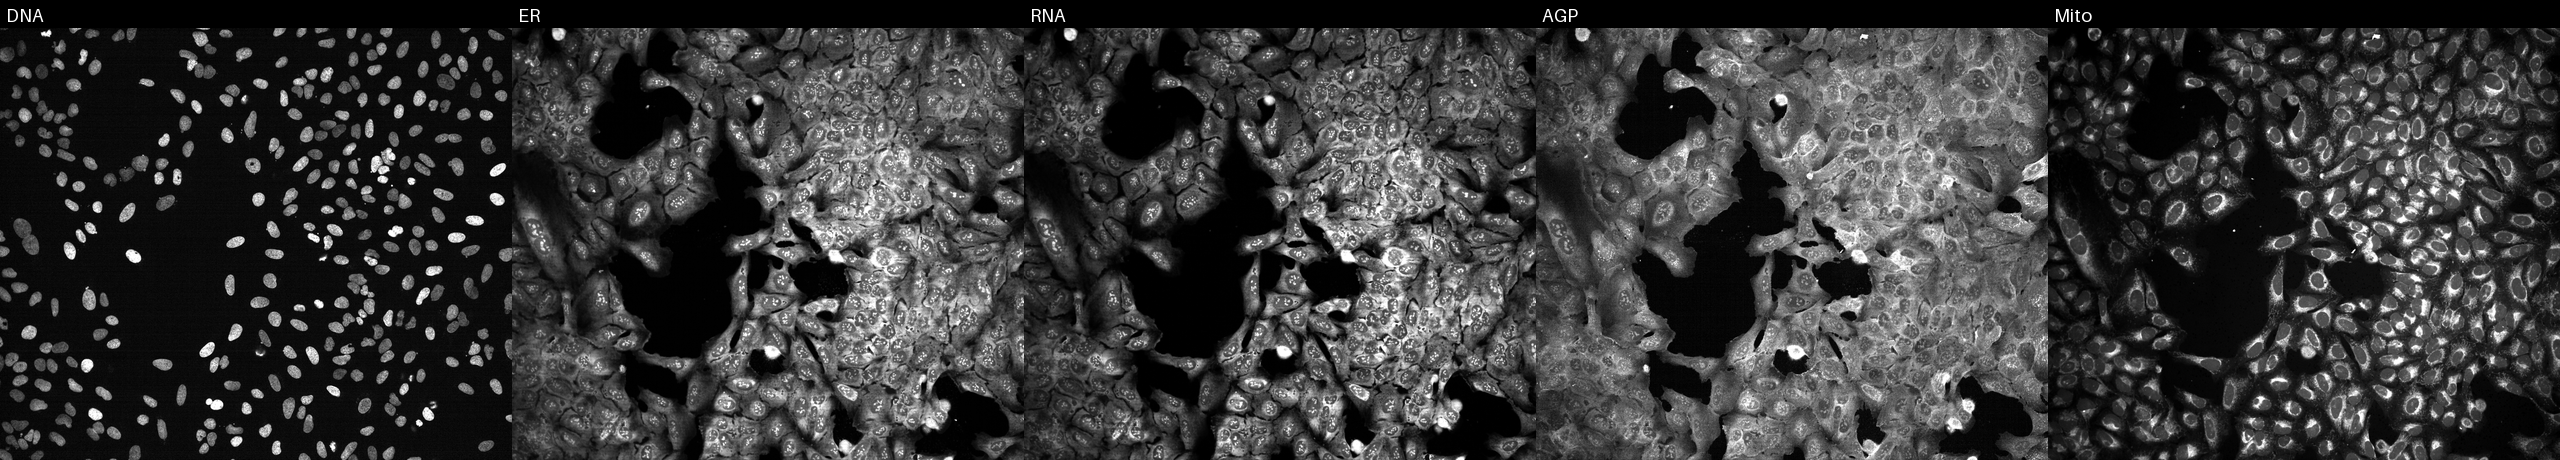
The five panels, left to right, show DNA, ER, RNA, AGP, and Mito. U2OS osteosarcoma cells CRISPR-edited to disrupt GALT (JUMP id JCP2022_802605). Cell Painting assay, JUMP-CP dataset.